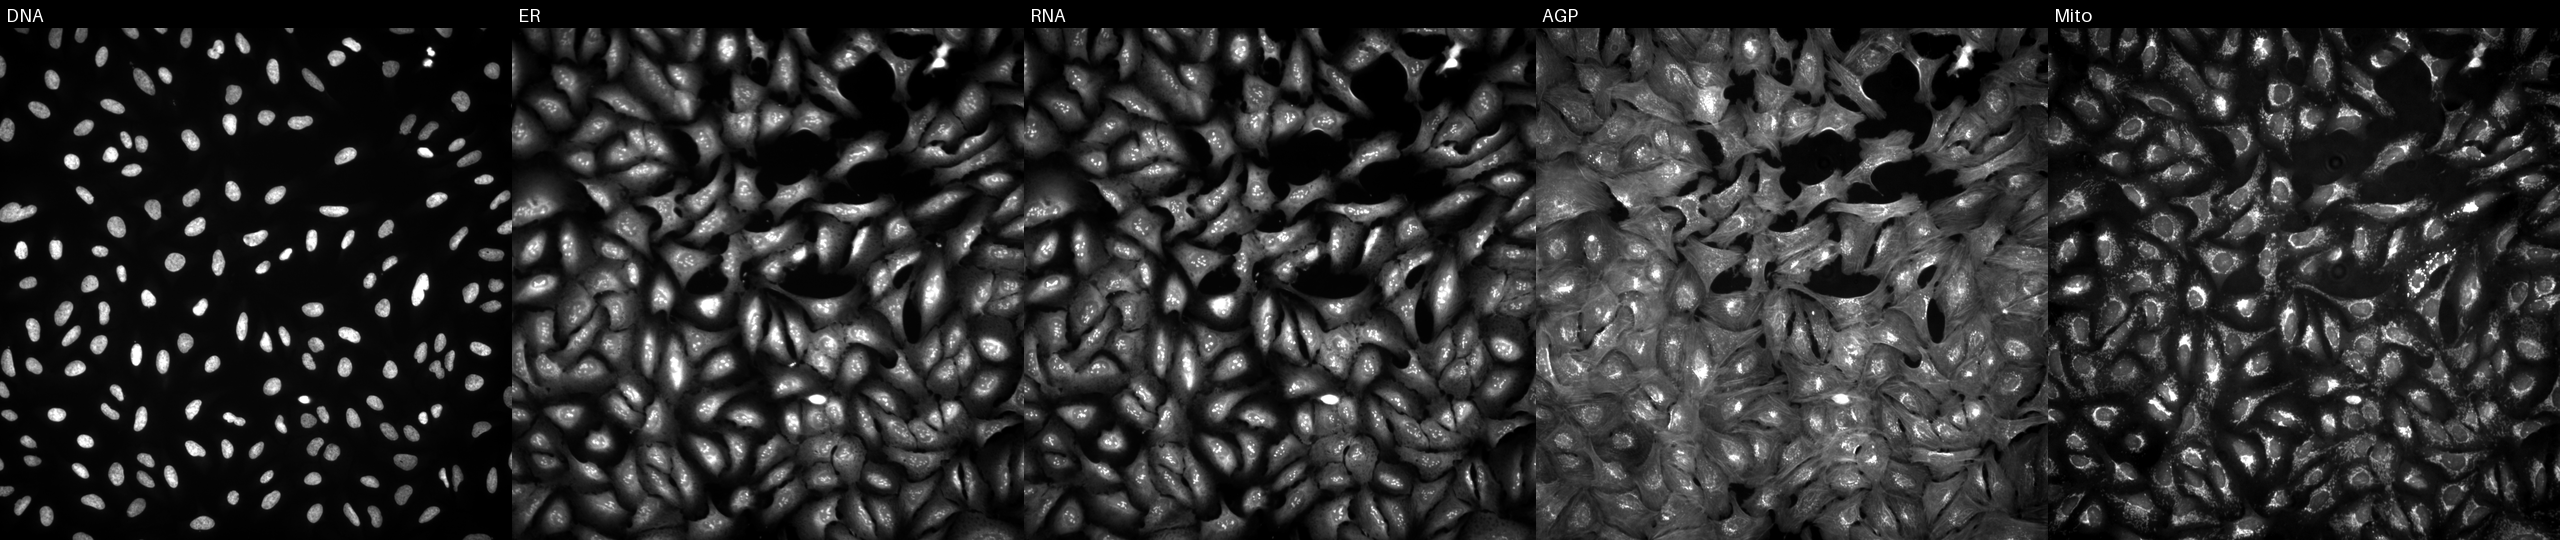
U2OS cells, Cell Painting assay, transduced with an ORF construct for H2BS1. Channels (left→right): DNA (nuclei); ER (endoplasmic reticulum); RNA (nucleoli and cytoplasmic RNA); AGP (actin cytoskeleton, Golgi, and plasma membrane); Mito (mitochondria). Each panel is percentile-stretched 16-bit fluorescence.